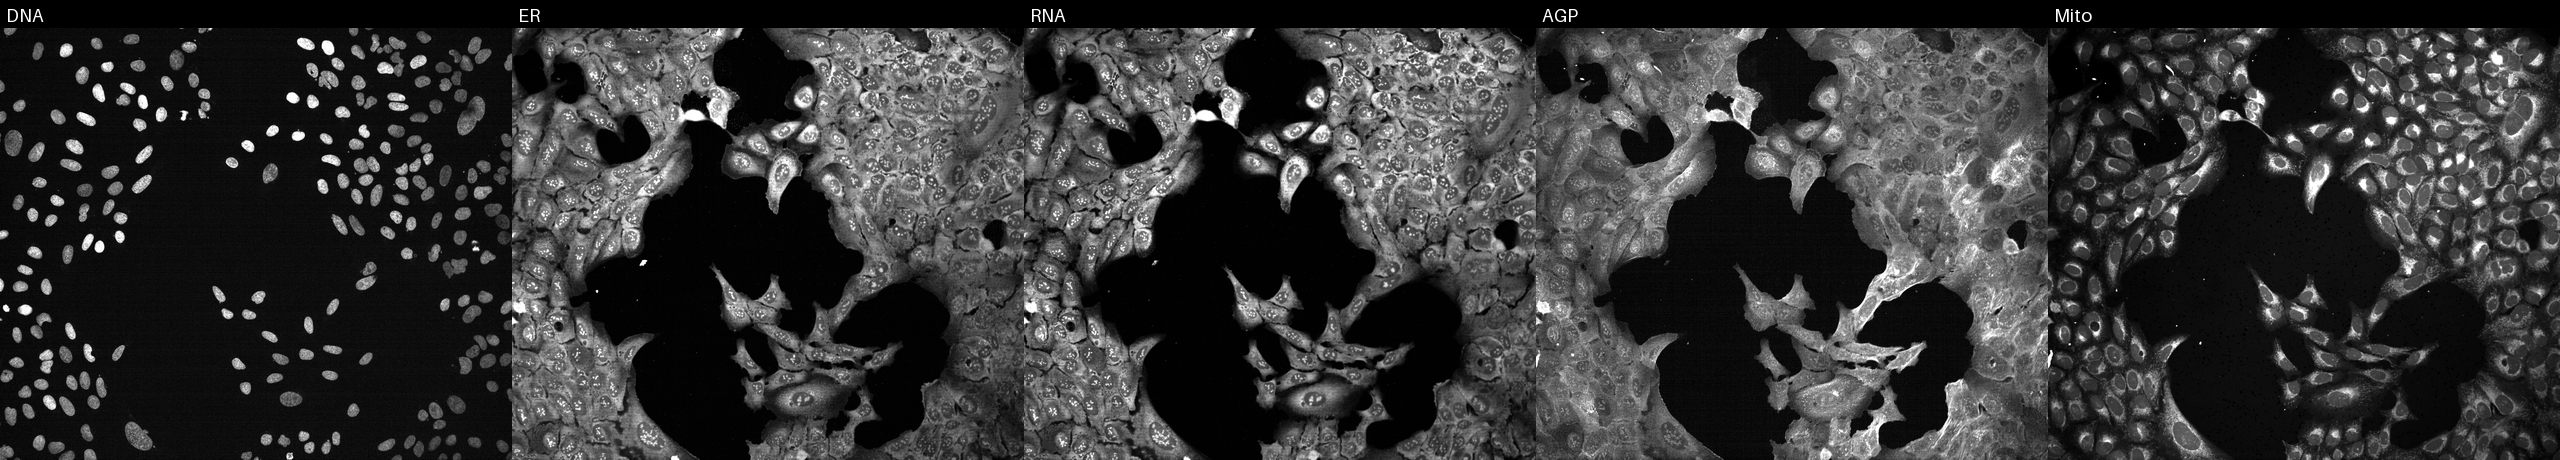
From left to right: Hoechst 33342, concanavalin A, SYTO 14, phalloidin and WGA, MitoTracker. U2OS osteosarcoma cells following CRISPR knockout of PIK3AP1. Cell Painting assay, JUMP-CP dataset.